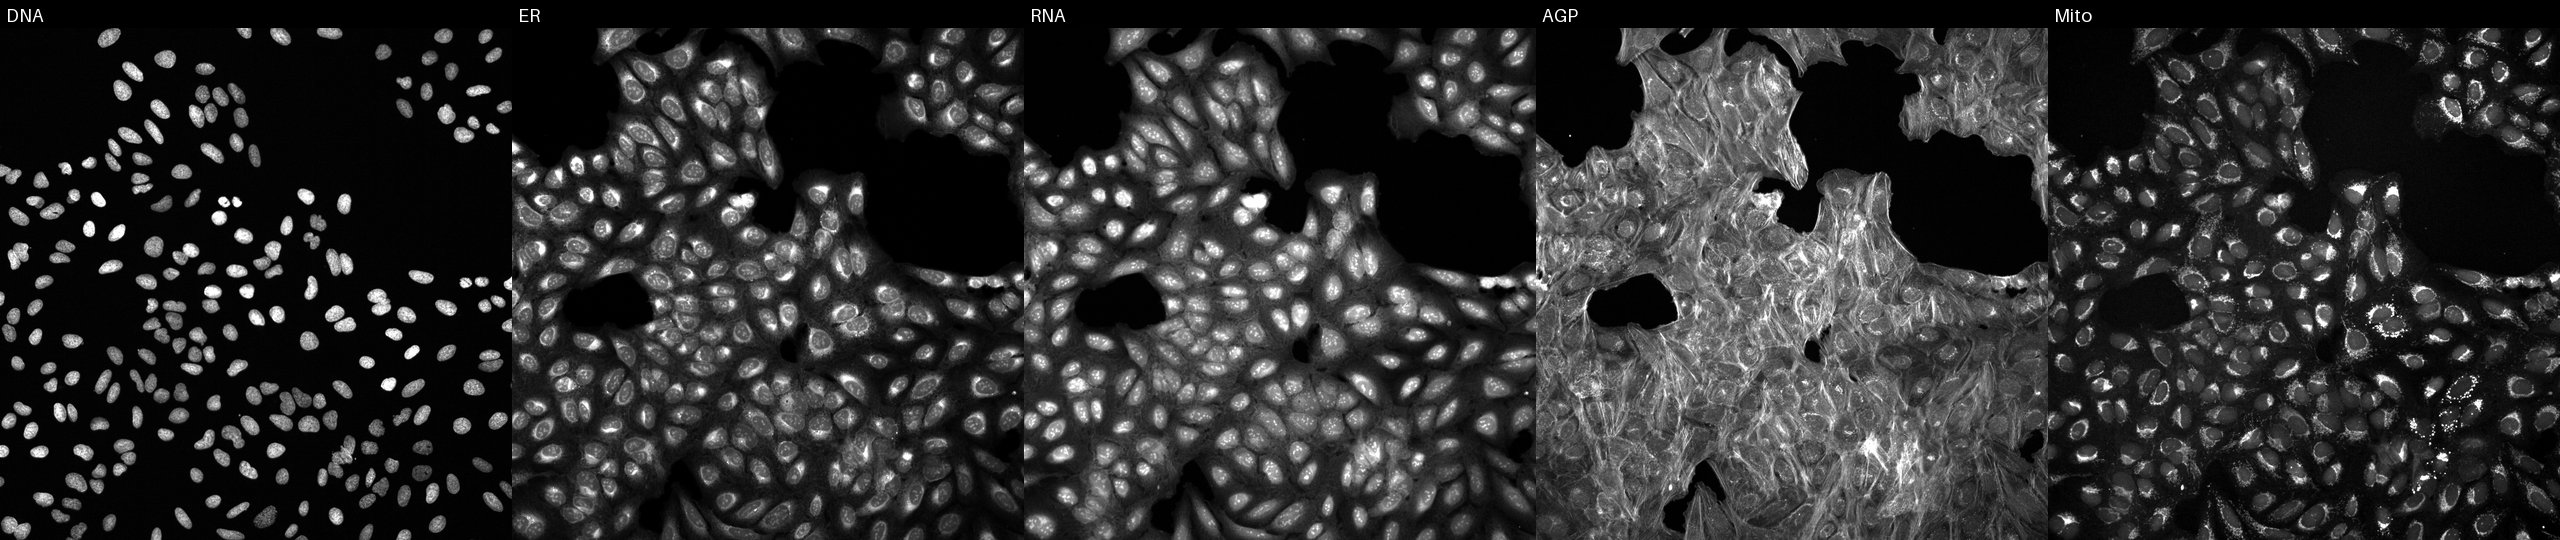
The five panels, left to right, show DNA, ER, RNA, AGP, and Mito. U2OS osteosarcoma cells exposed to a small-molecule compound (InChIKey SUYQGWCUKSBLAX-UHFFFAOYSA-N). Cell Painting assay, JUMP-CP dataset.